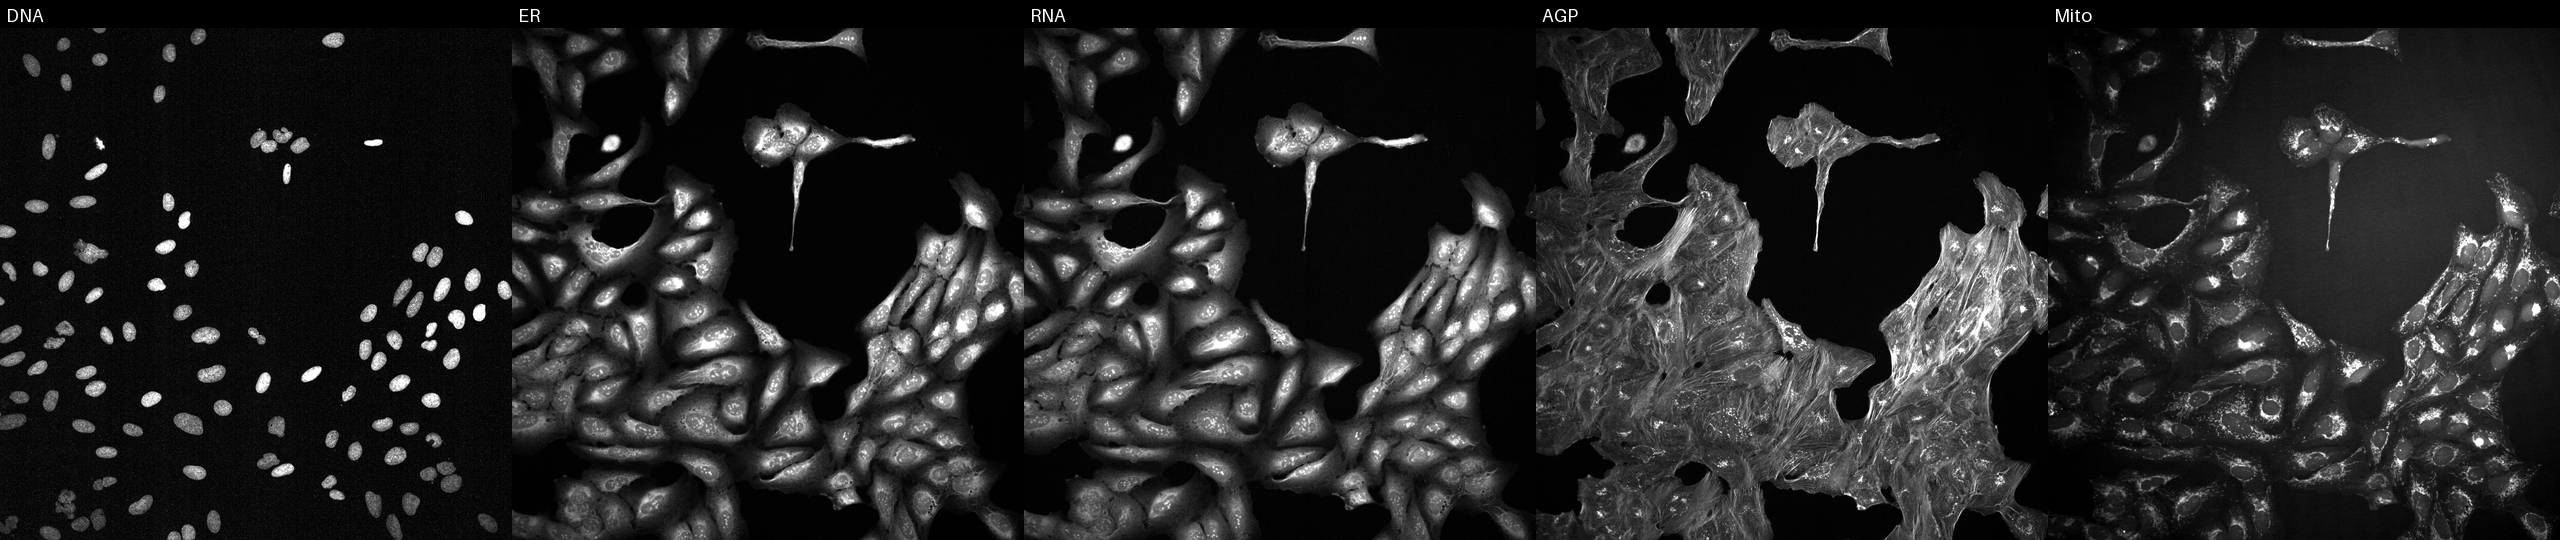
Channels (left→right): DNA, ER, RNA, AGP, and Mito. U2OS osteosarcoma cells treated with a small-molecule compound (InChIKey BOFQWVMAQOTZIW-UHFFFAOYSA-N). Cell Painting assay, JUMP-CP dataset.